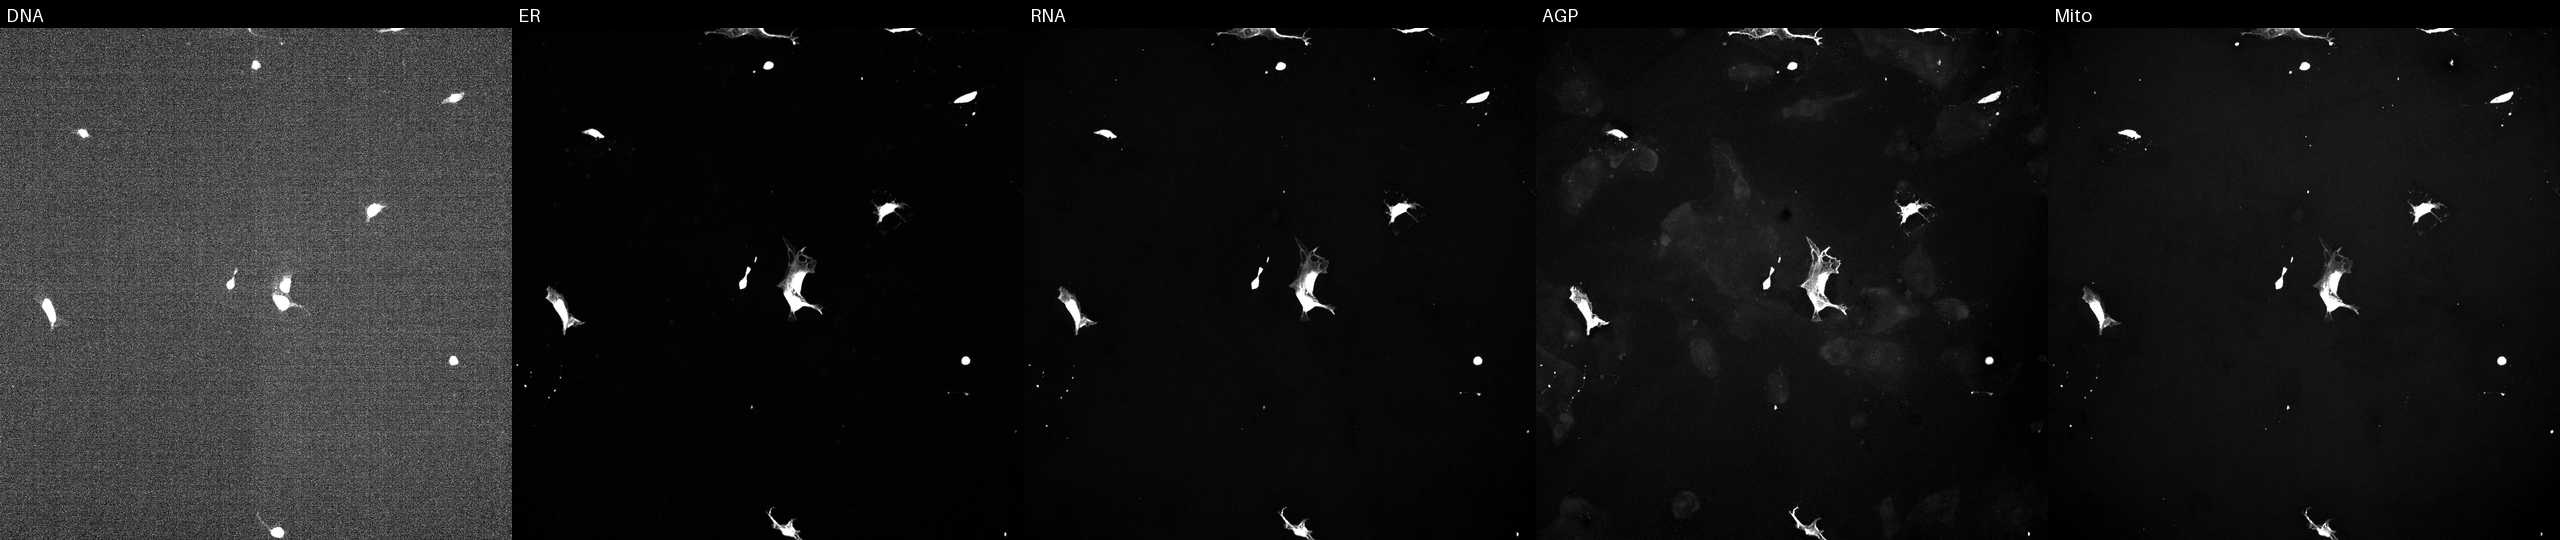
Five-channel Cell Painting image of U2OS cells perturbed with a small-molecule compound (JUMP id JCP2022_067441). Channels (left→right): DNA (nuclei); ER (endoplasmic reticulum); RNA (nucleoli and cytoplasmic RNA); AGP (actin cytoskeleton, Golgi, and plasma membrane); Mito (mitochondria).